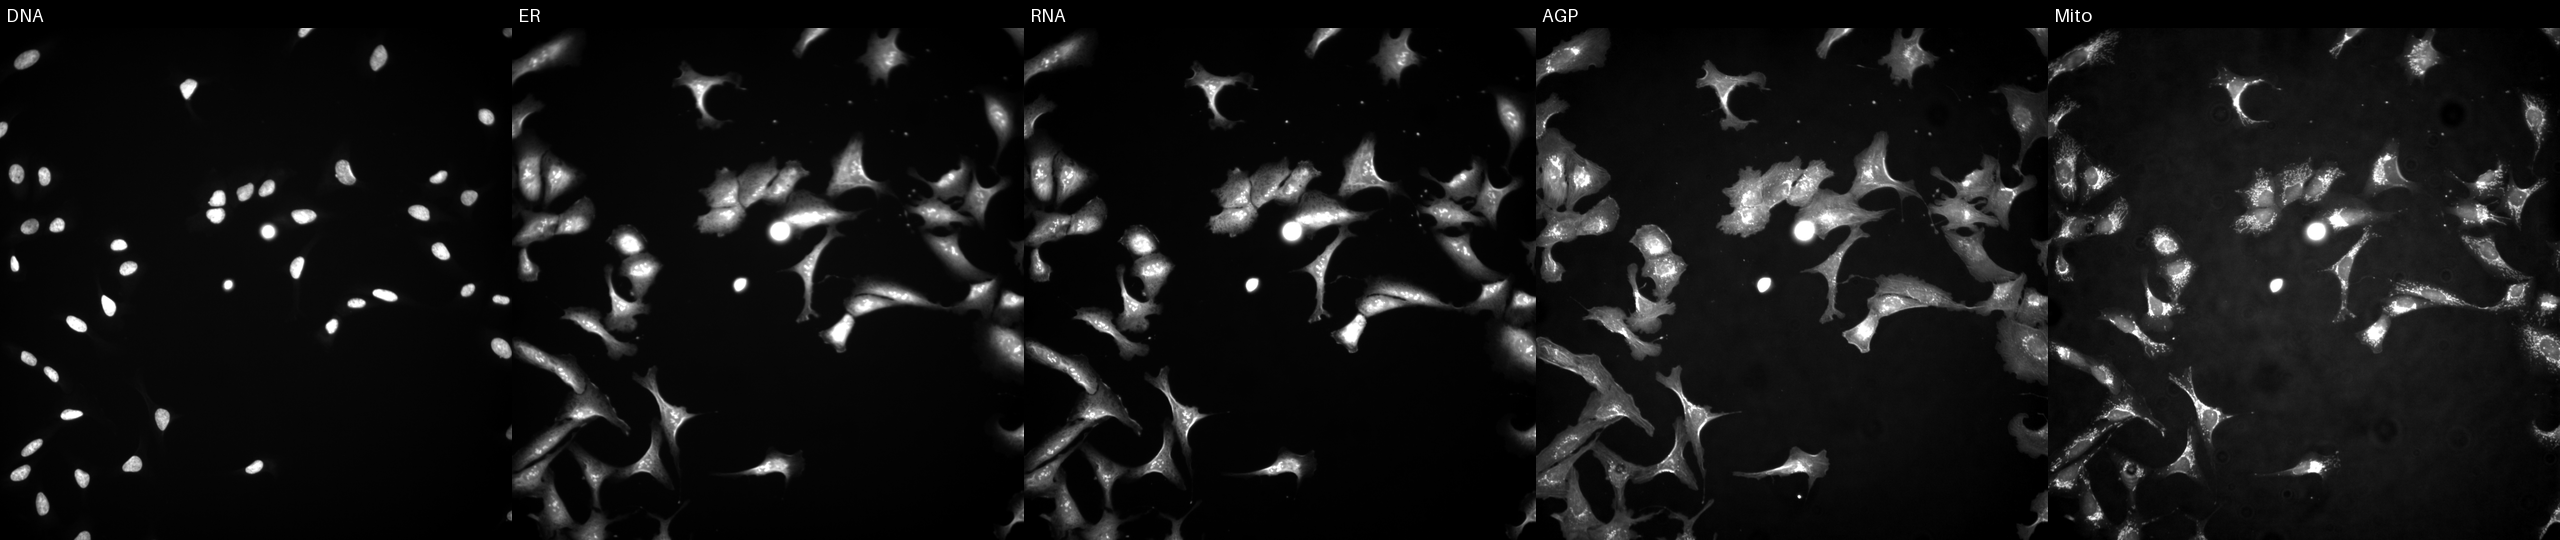
JUMP Cell Painting — ORF plate. U2OS cells overexpressing PRDM7 via ORF transduction (JUMP id JCP2022_902455). Panels show, left to right, Hoechst 33342, concanavalin A, SYTO 14, phalloidin and WGA, MitoTracker.